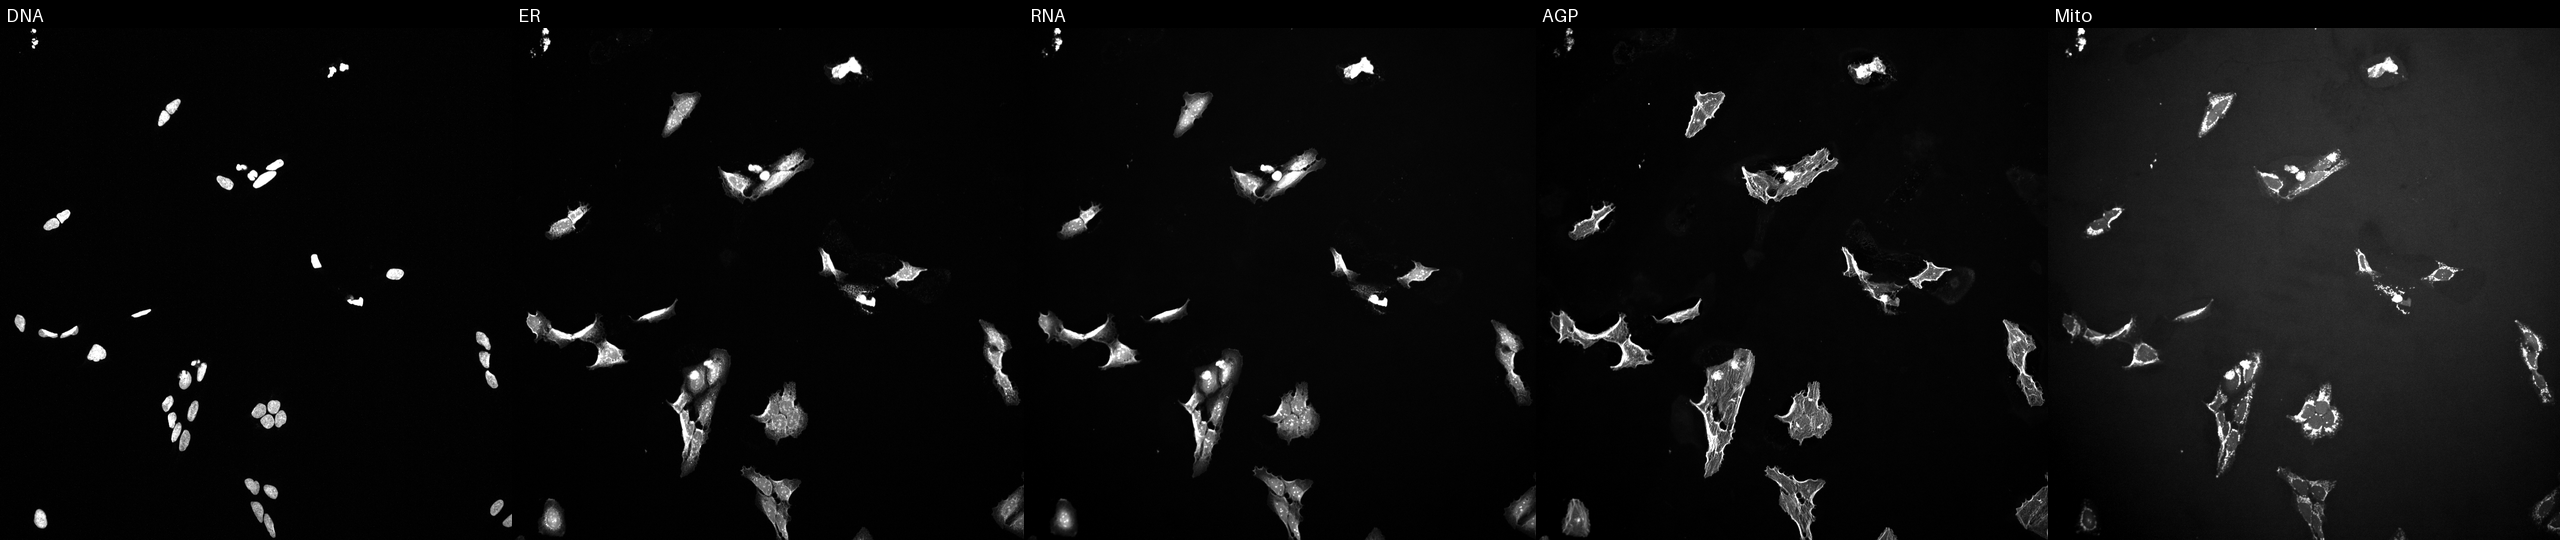
U2OS cells, Cell Painting assay, perturbed with a small-molecule compound (InChIKey NVRXTLZYXZNATH-UHFFFAOYSA-N) (JUMP id JCP2022_061654). Channels (left→right): Hoechst 33342, concanavalin A, SYTO 14, phalloidin and WGA, MitoTracker. Each panel is percentile-stretched 16-bit fluorescence.